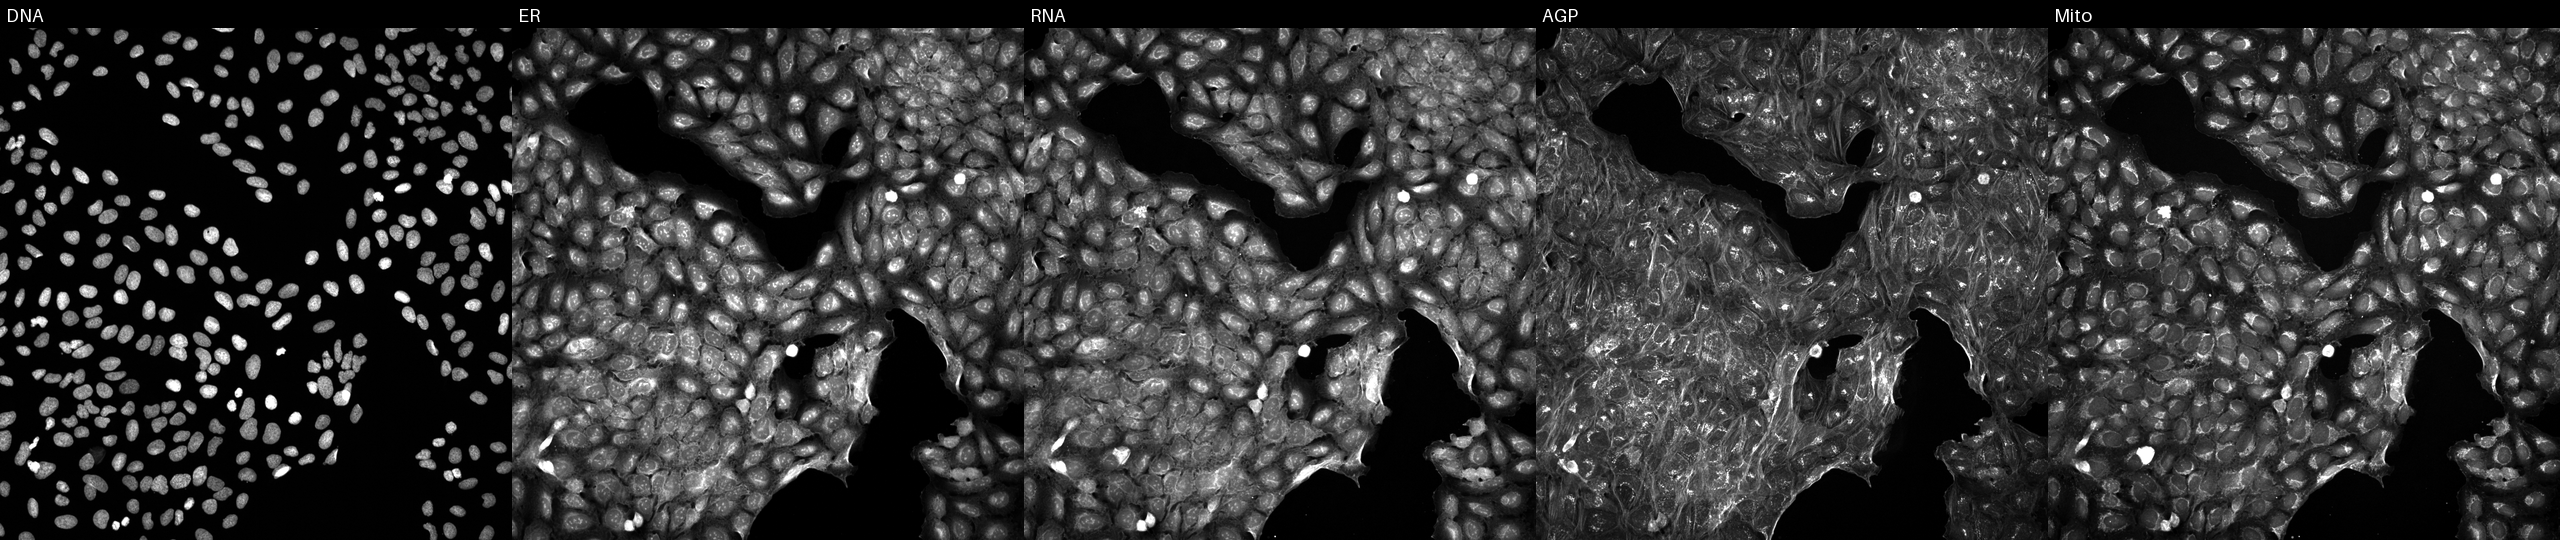
Five-channel Cell Painting image of U2OS cells perturbed with a small-molecule compound. Panels show, left to right, DNA (nuclei); ER (endoplasmic reticulum); RNA (nucleoli and cytoplasmic RNA); AGP (actin cytoskeleton, Golgi, and plasma membrane); Mito (mitochondria). Source 5, plate APTJUM106, well F16.